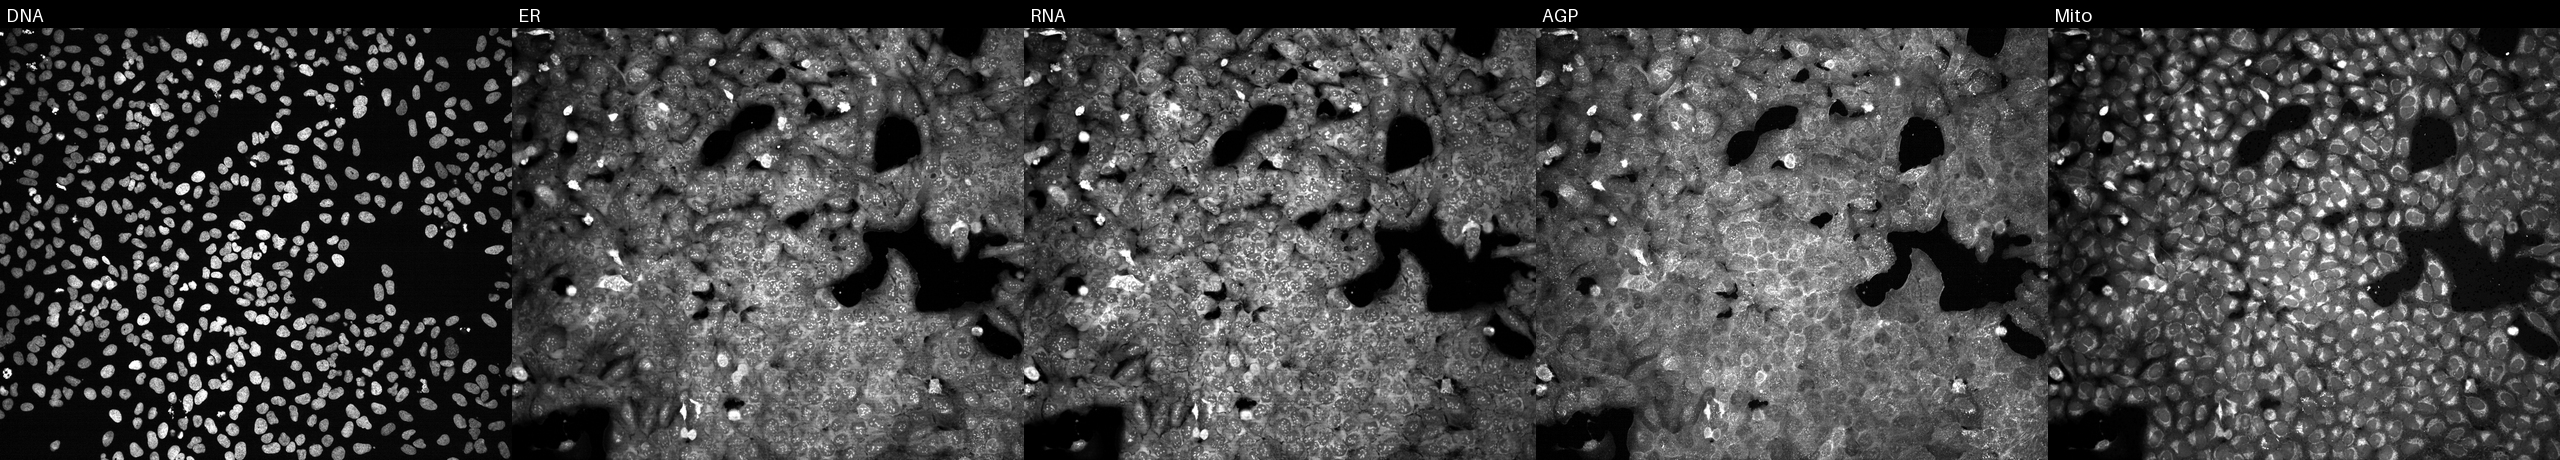
Five-channel Cell Painting image of U2OS cells treated with NVS-PAK1-1 (positive-control compound) (JUMP id JCP2022_064022). Panels show, left to right, DNA, ER, RNA, AGP, and Mito. Source 13, plate CP-CC9-R5-01, well K24.